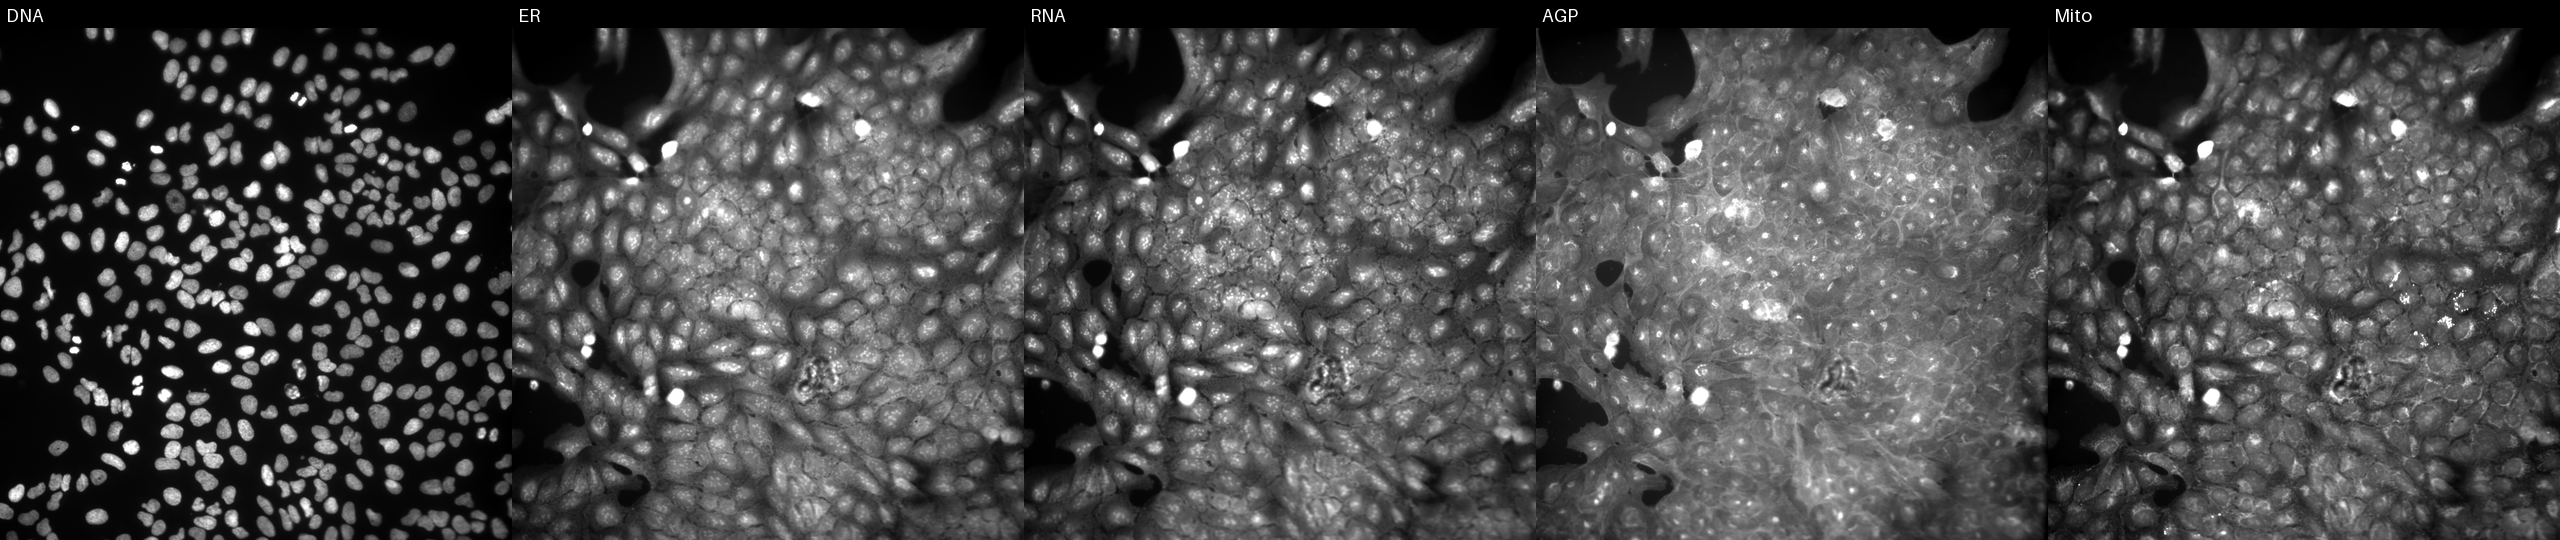
Five-channel Cell Painting image of U2OS cells perturbed with a small-molecule compound. The five panels, left to right, show Hoechst 33342, concanavalin A, SYTO 14, phalloidin and WGA, MitoTracker.